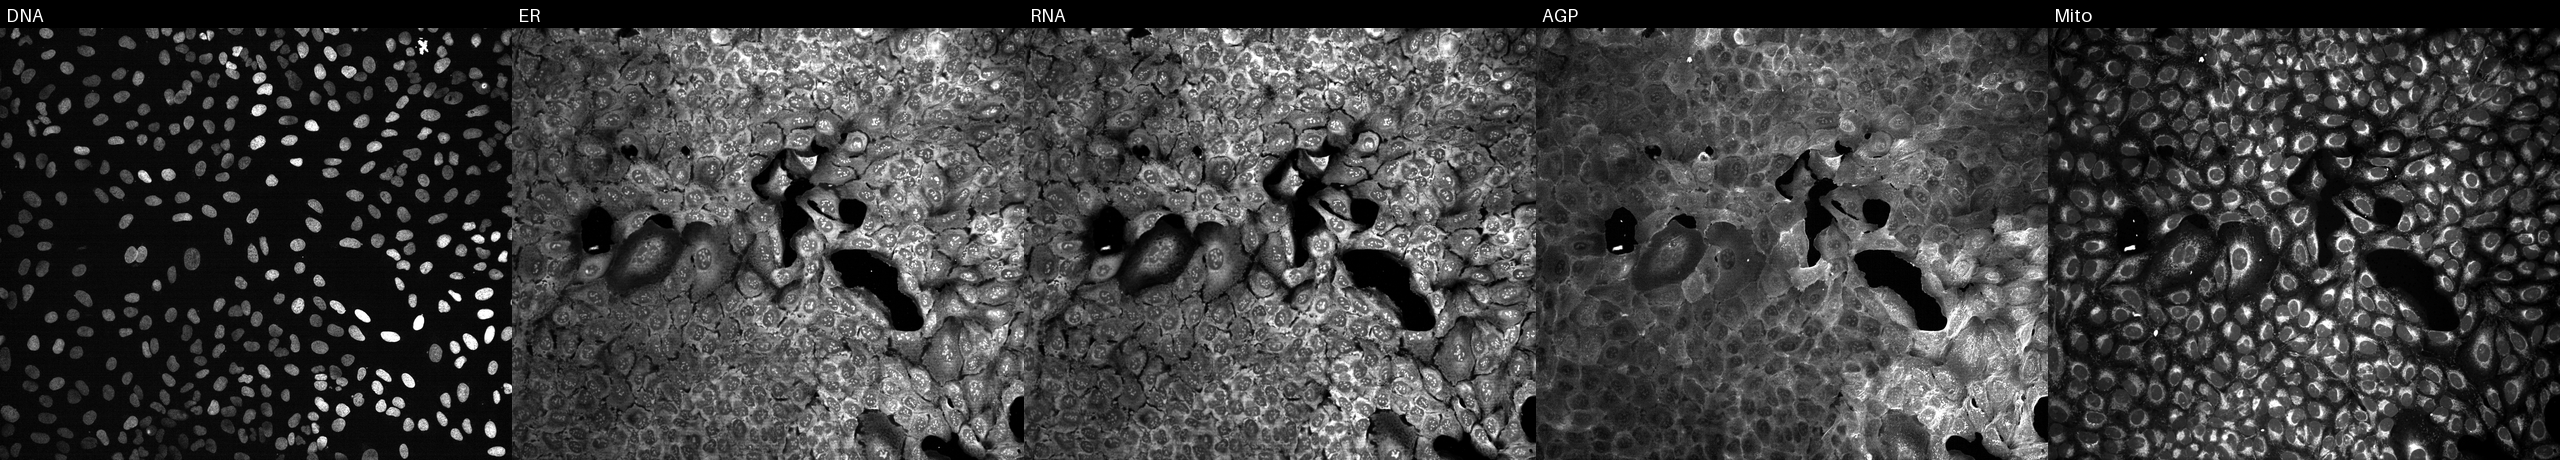
U2OS cells, Cell Painting assay, with ABCA8 knocked out by CRISPR (JUMP id JCP2022_800029). From left to right: DNA, ER, RNA, AGP, and Mito. Each panel is percentile-stretched 16-bit fluorescence.